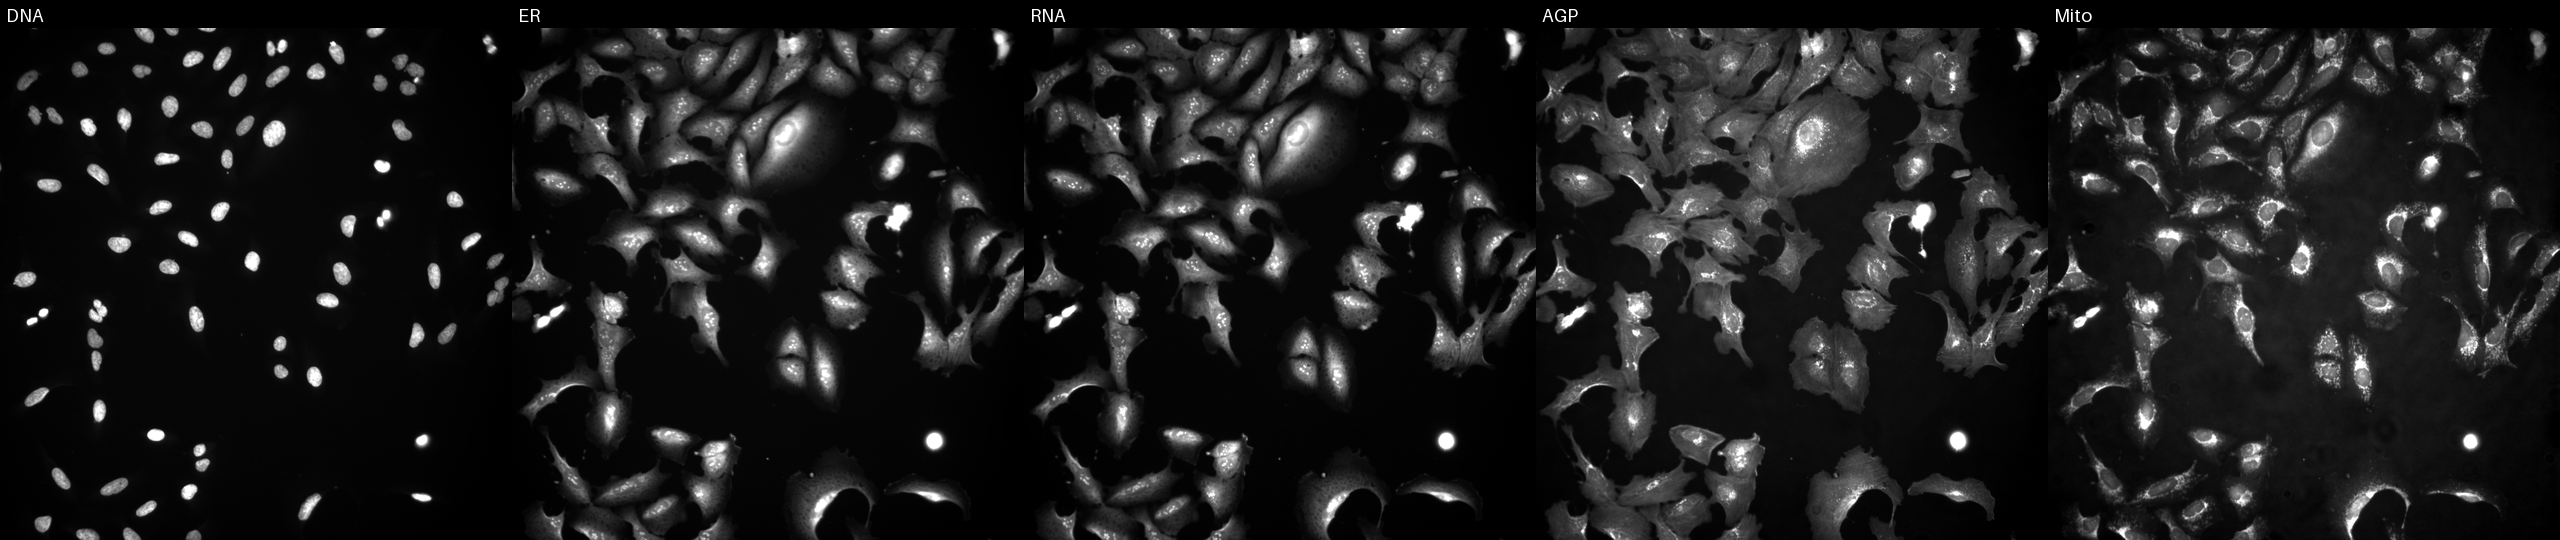
Five-channel Cell Painting image of U2OS cells overexpressing TDRKH via ORF transduction (JUMP id JCP2022_907223). From left to right: DNA, ER, RNA, AGP, and Mito.